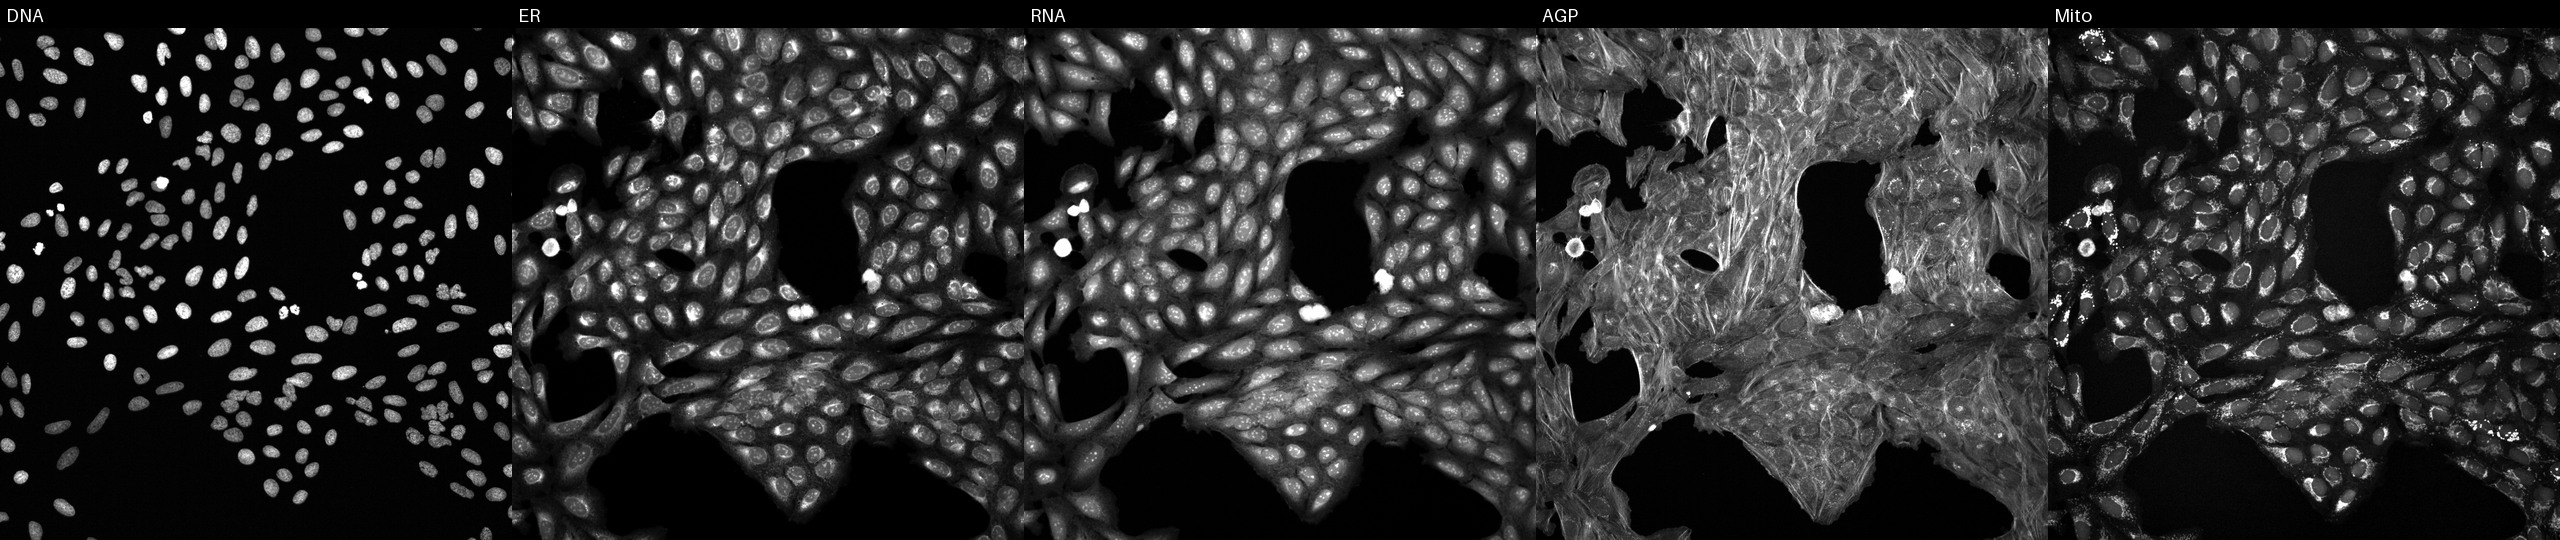
Five-channel Cell Painting image of U2OS cells perturbed with a small-molecule compound (InChIKey VKIDYDVKFQQAGV-UHFFFAOYSA-N) (JUMP id JCP2022_094540). Panels show, left to right, Hoechst 33342, concanavalin A, SYTO 14, phalloidin and WGA, MitoTracker.